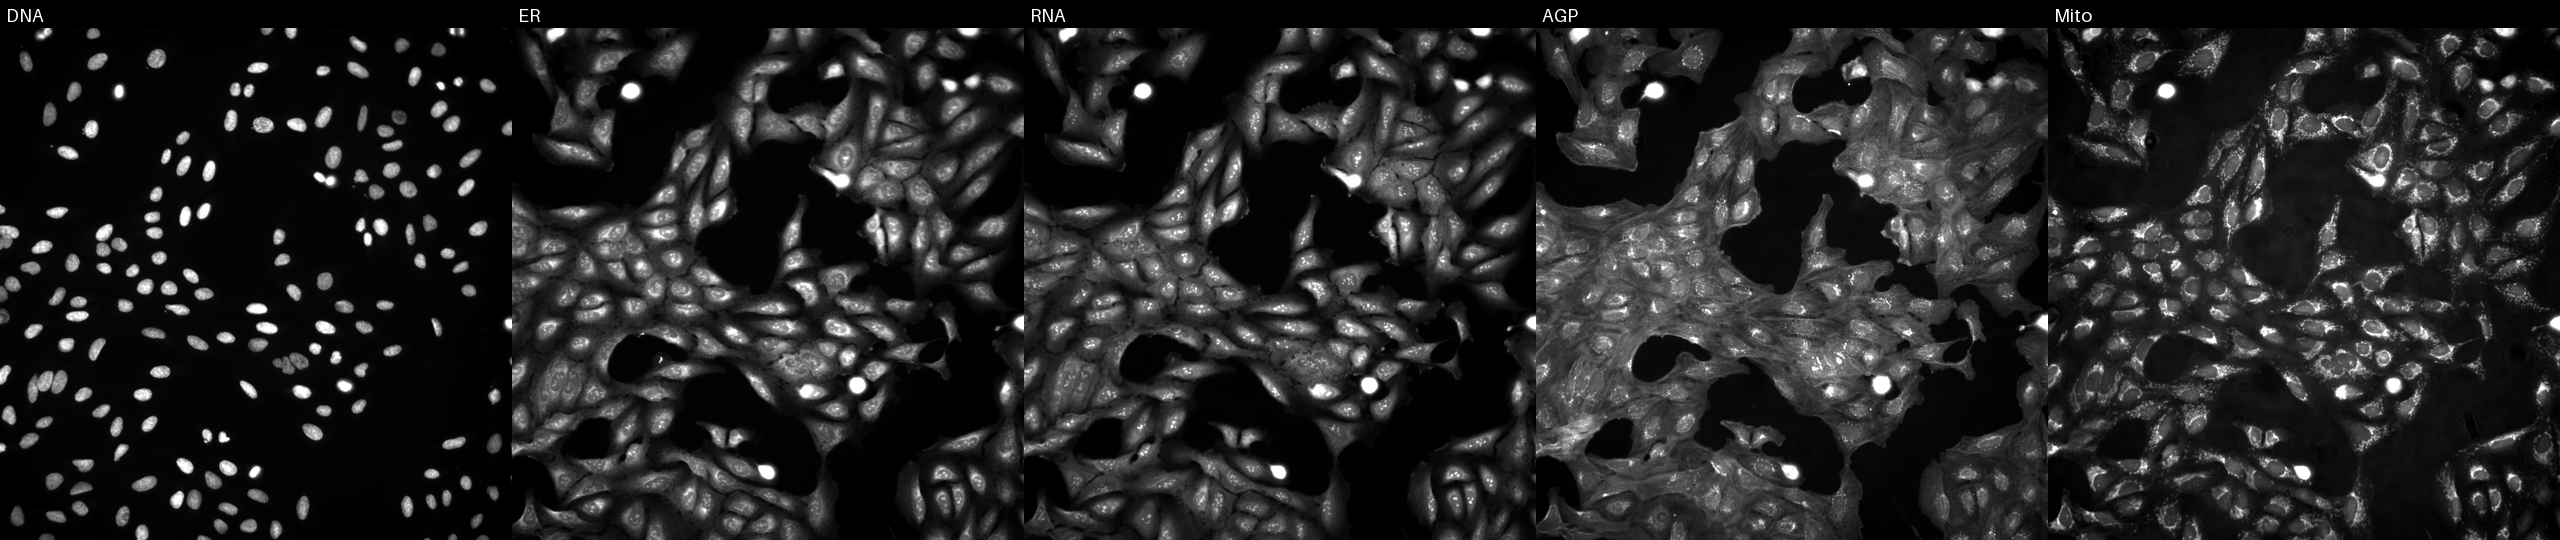
This image strip shows the five Cell Painting channels for a single field of U2OS cells untreated (empty-well control). The five panels, left to right, show Hoechst 33342, concanavalin A, SYTO 14, phalloidin and WGA, MitoTracker.